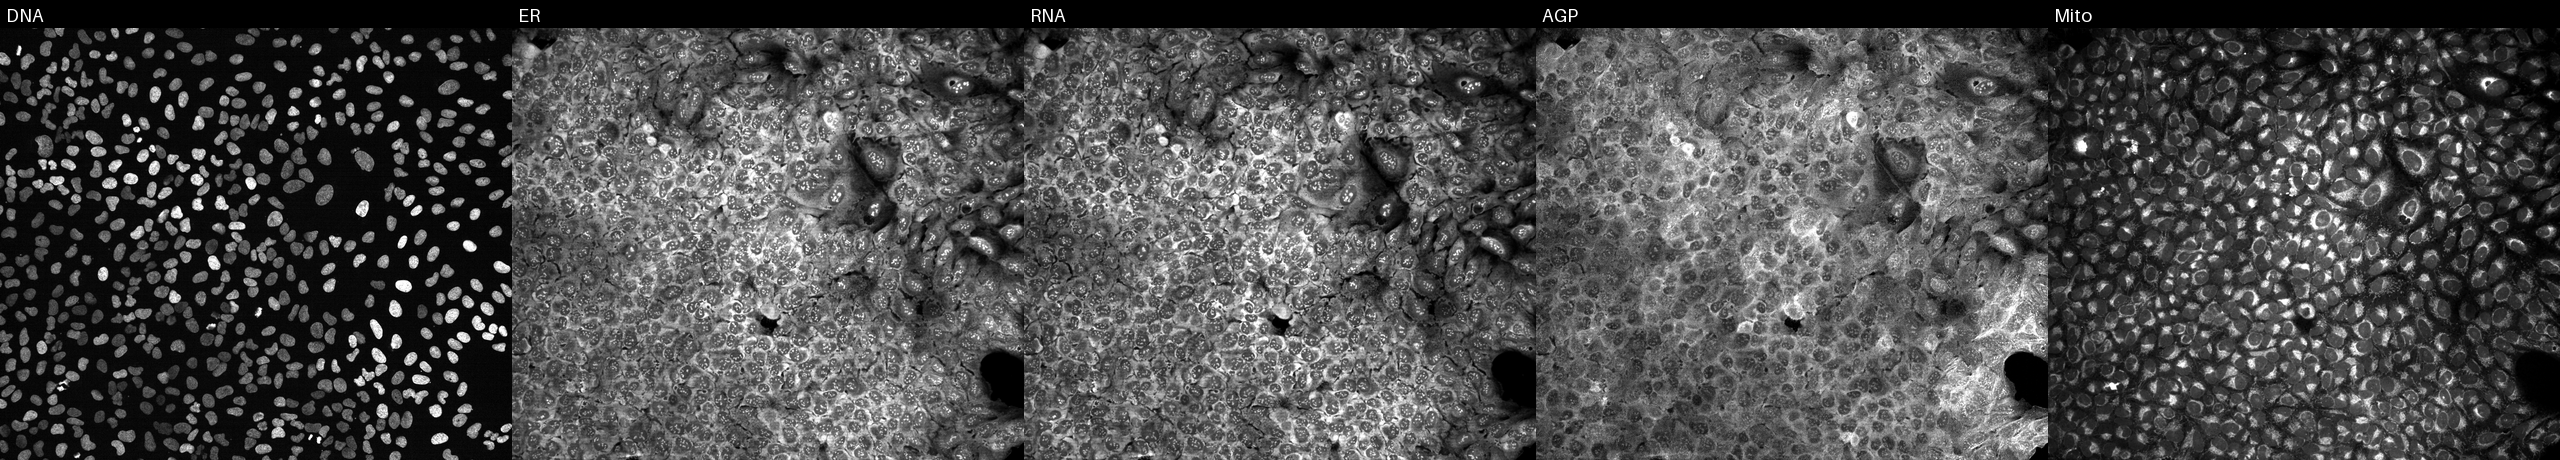
Five-channel Cell Painting image of U2OS cells with no CRISPR guide (negative control). The five panels, left to right, show DNA, ER, RNA, AGP, and Mito. Source 13, plate CP-CC9-R3-02, well N02.